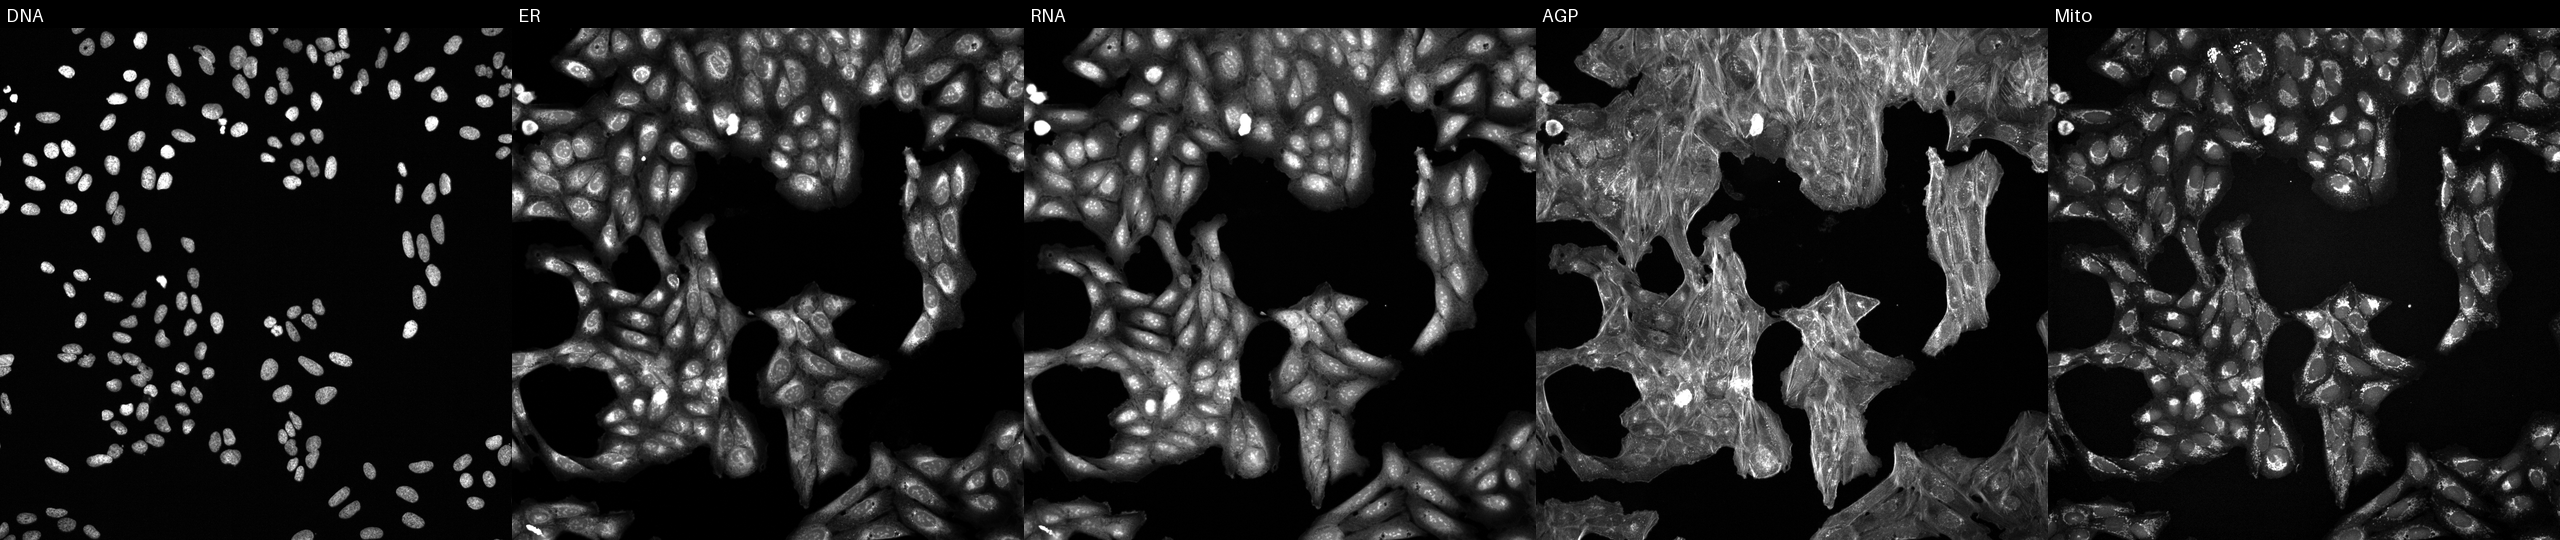
This image strip shows the five Cell Painting channels for a single field of U2OS cells exposed to a small-molecule compound (InChIKey XRVDGNKRPOAQTN-UHFFFAOYSA-N). From left to right: DNA, ER, RNA, AGP, and Mito.